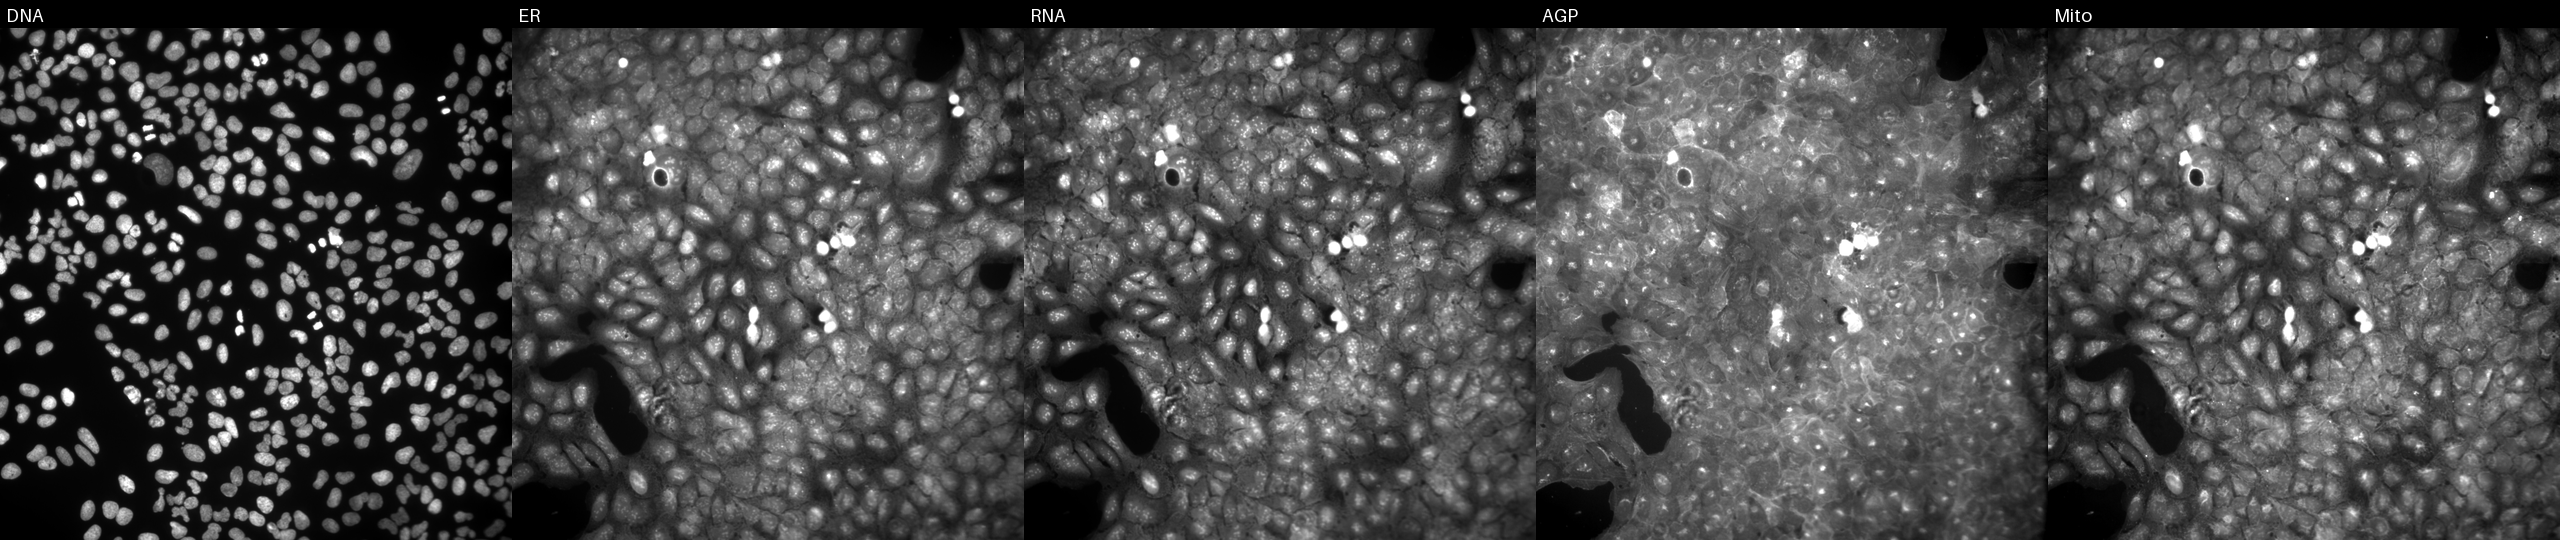
From left to right: DNA (nuclei); ER (endoplasmic reticulum); RNA (nucleoli and cytoplasmic RNA); AGP (actin cytoskeleton, Golgi, and plasma membrane); Mito (mitochondria). U2OS osteosarcoma cells perturbed with a small-molecule compound (InChIKey SSAMOHSTUJFQFP-UHFFFAOYSA-N). Cell Painting assay, JUMP-CP dataset.